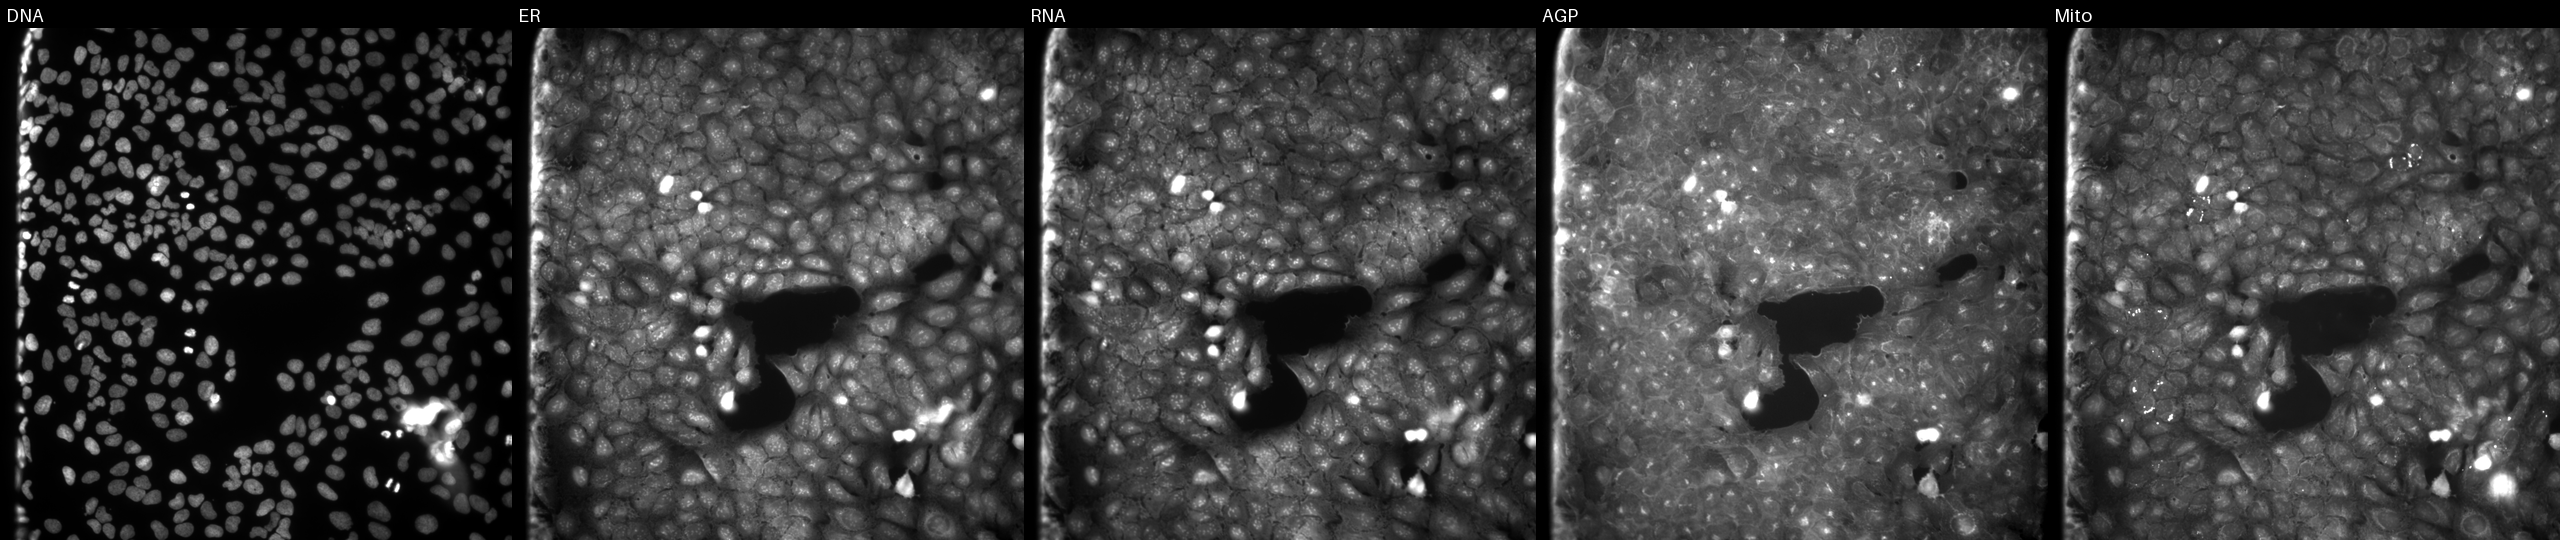
JUMP Cell Painting — COMPOUND plate. U2OS cells perturbed with a small-molecule compound (JUMP id JCP2022_037253). The five panels, left to right, show DNA, ER, RNA, AGP, and Mito. Source 9, plate GR00003382, well M08.